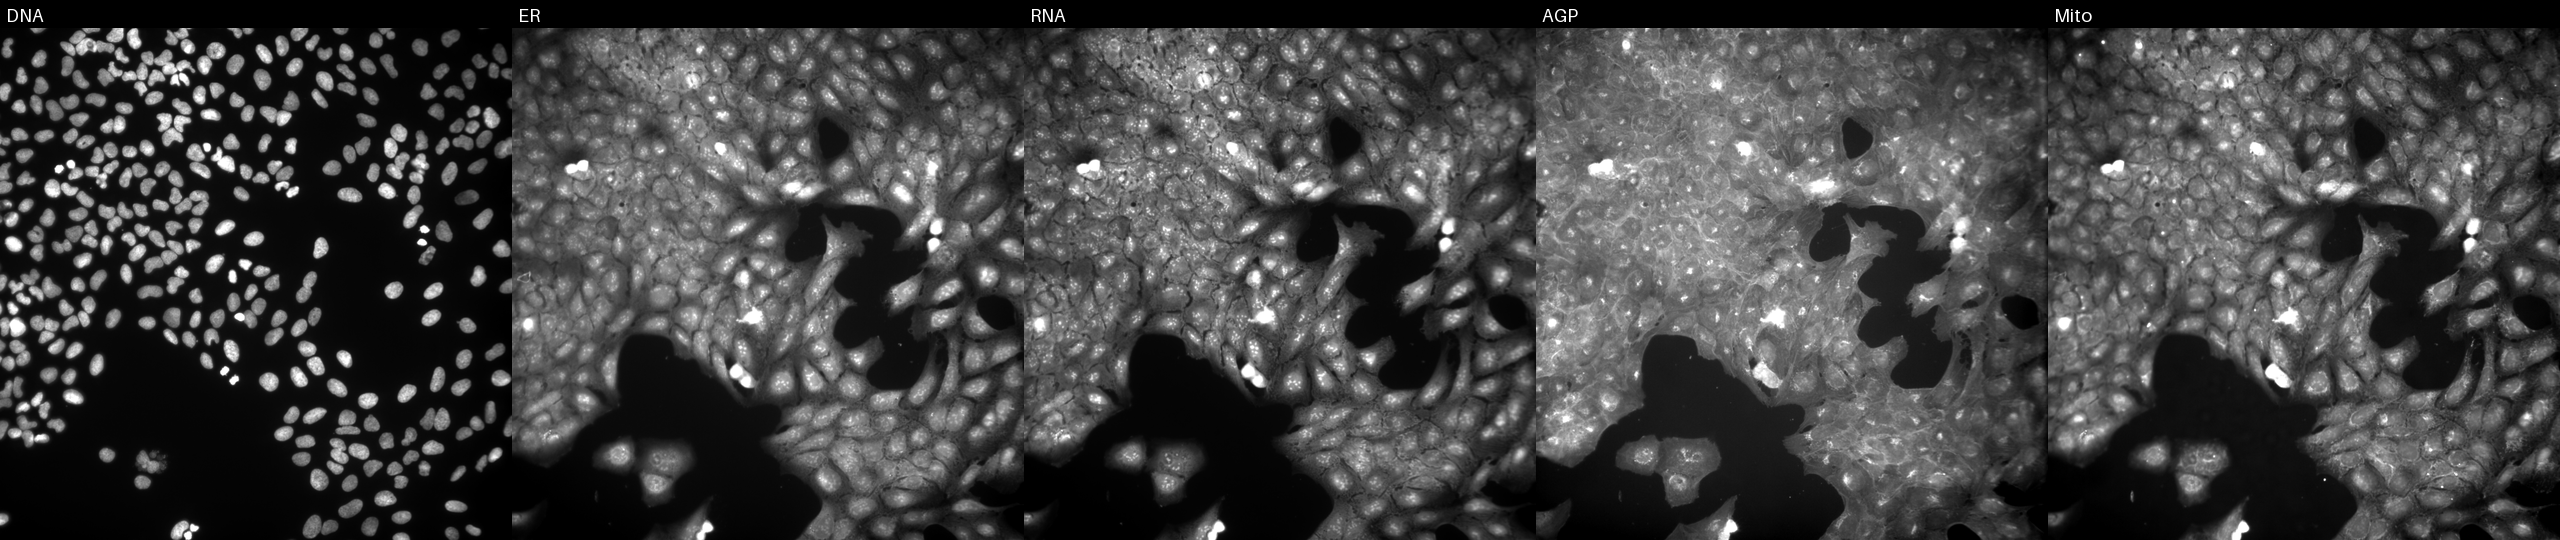
Channels (left→right): DNA (nuclei); ER (endoplasmic reticulum); RNA (nucleoli and cytoplasmic RNA); AGP (actin cytoskeleton, Golgi, and plasma membrane); Mito (mitochondria). U2OS osteosarcoma cells exposed to a small-molecule compound (InChIKey VCHCSHACXOALLJ-UHFFFAOYSA-N) [SMILES: Cc1nc2ccccc2c(=O)n1NCc1cccs1]. Cell Painting assay, JUMP-CP dataset.